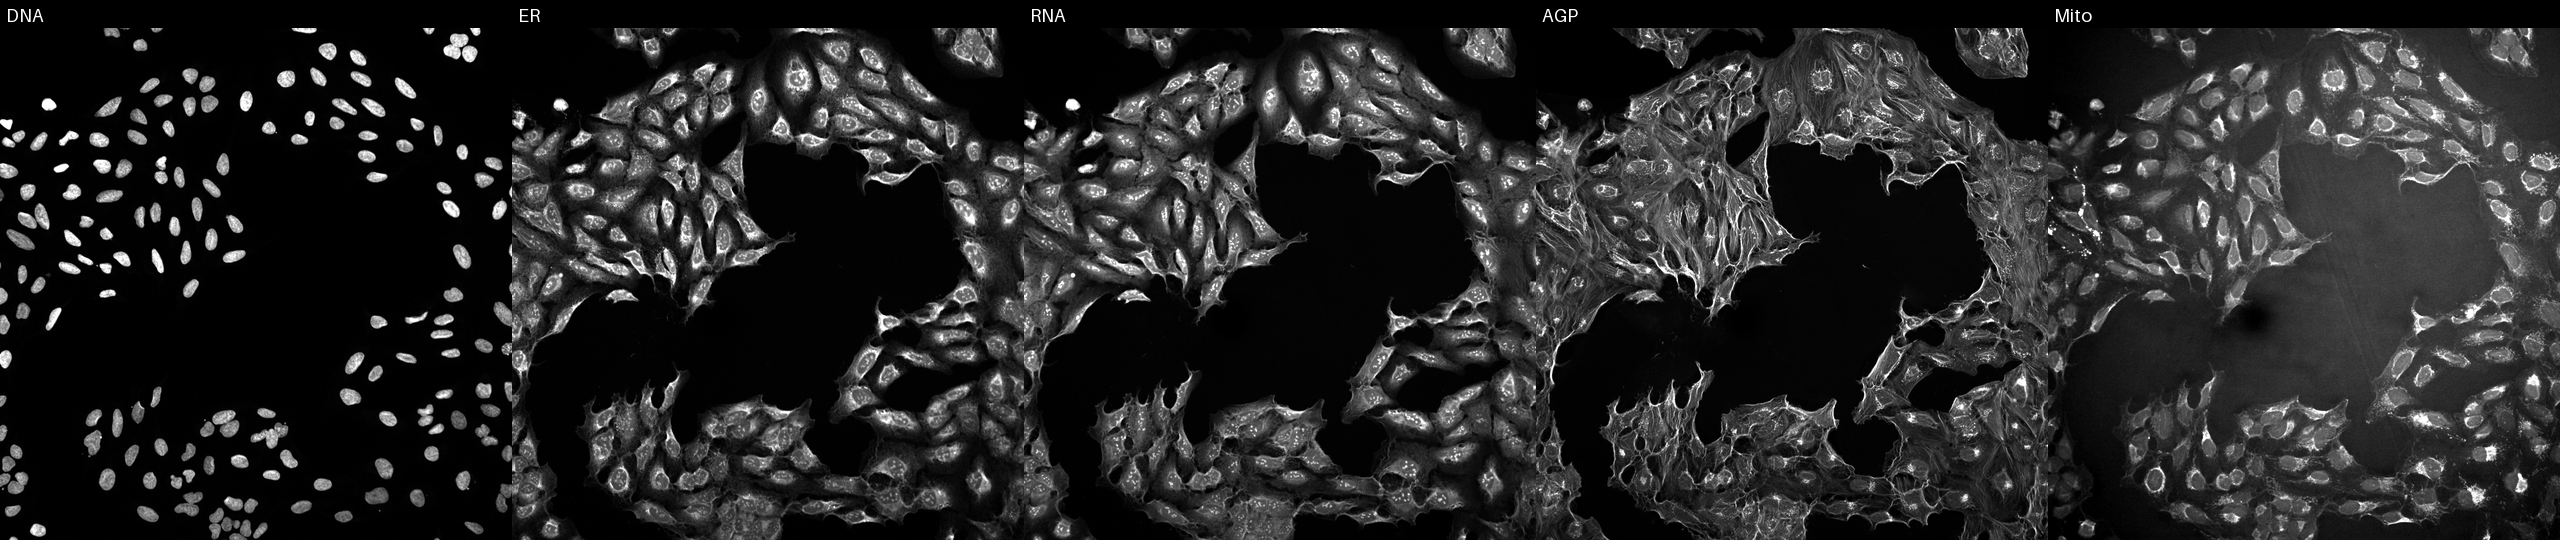
Five-channel Cell Painting image of U2OS cells untreated (empty-well control). Channels (left→right): DNA (nuclei); ER (endoplasmic reticulum); RNA (nucleoli and cytoplasmic RNA); AGP (actin cytoskeleton, Golgi, and plasma membrane); Mito (mitochondria). Source 10, plate Dest210531-152324, well A17.